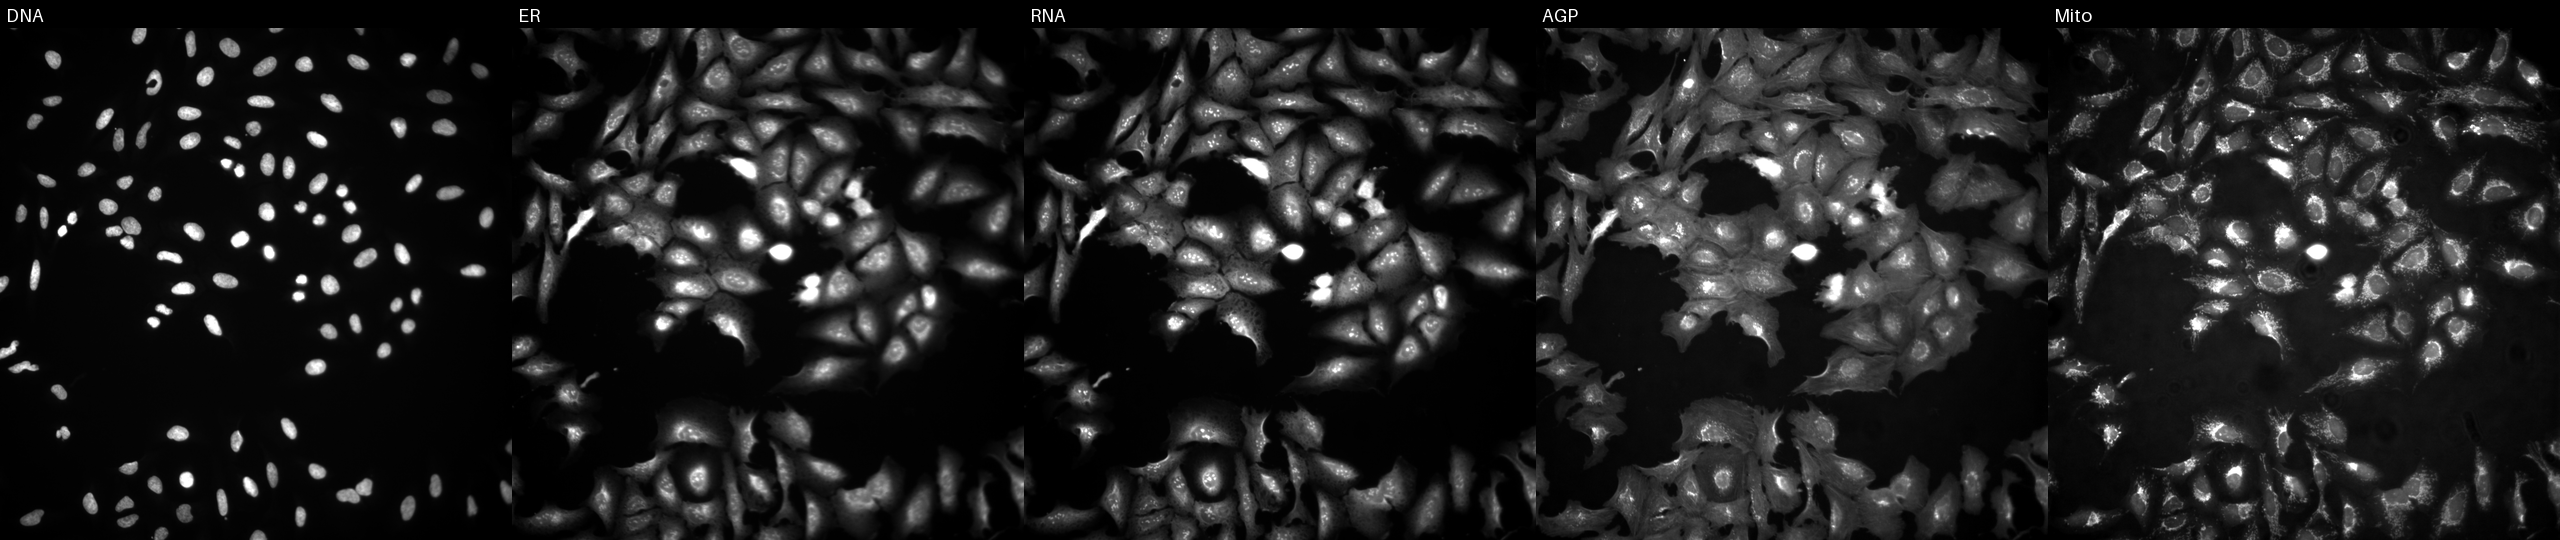
High-content fluorescence microscopy (Cell Painting). Cell line: U2OS. Perturbation: transduced with an ORF construct for ABCF3 (JUMP id JCP2022_903359). From left to right: DNA (nuclei); ER (endoplasmic reticulum); RNA (nucleoli and cytoplasmic RNA); AGP (actin cytoskeleton, Golgi, and plasma membrane); Mito (mitochondria).